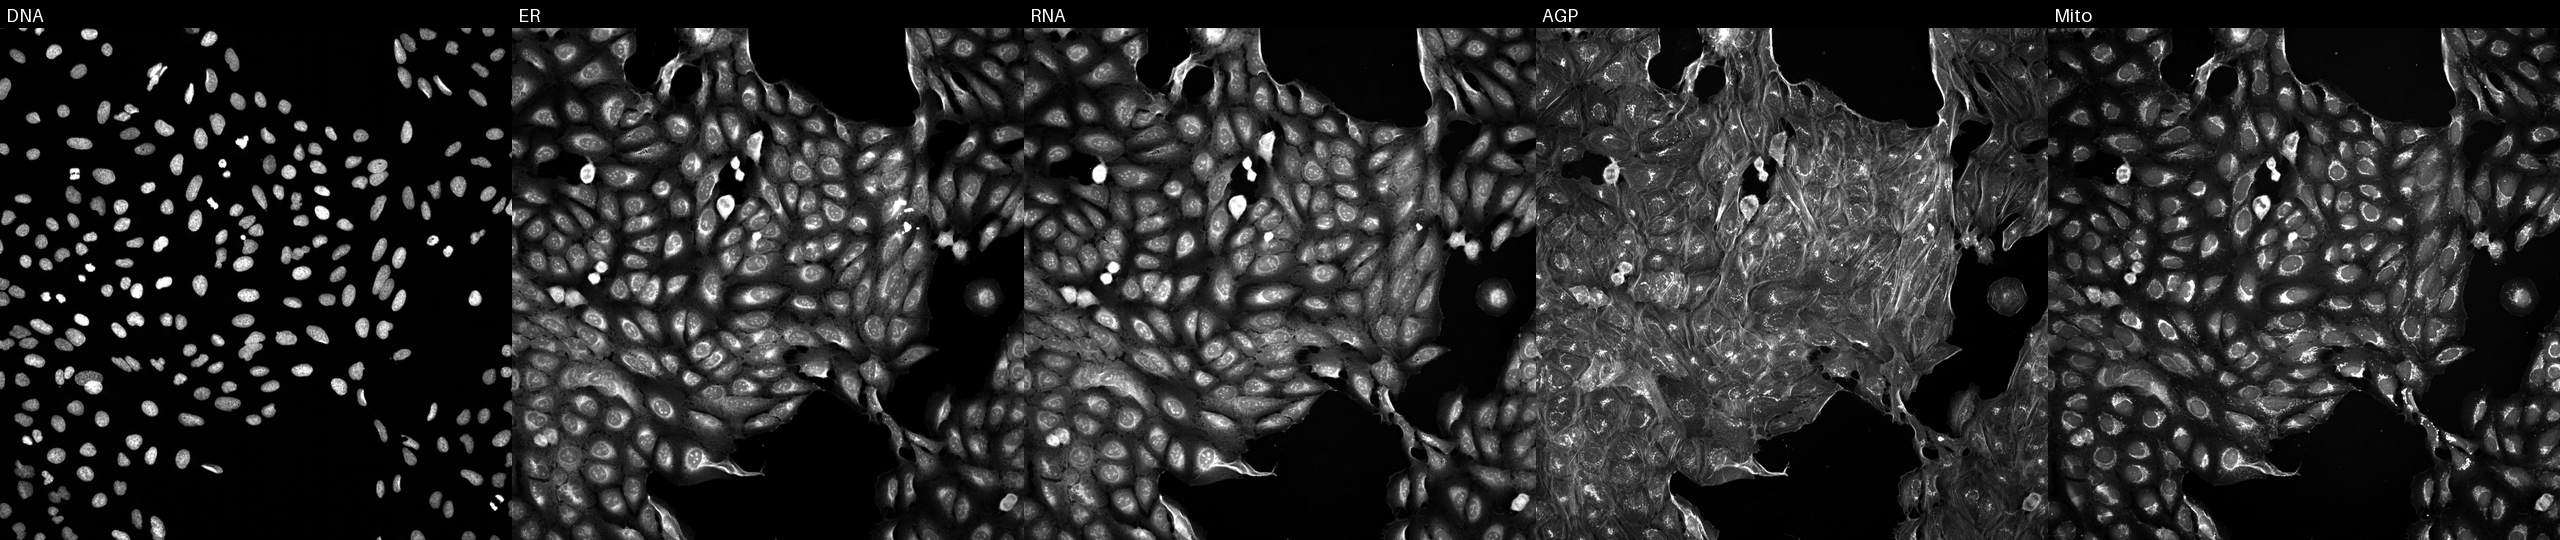
High-content fluorescence microscopy (Cell Painting). Cell line: U2OS. Perturbation: exposed to DMSO alone as a negative control. Channels (left→right): DNA, ER, RNA, AGP, and Mito.